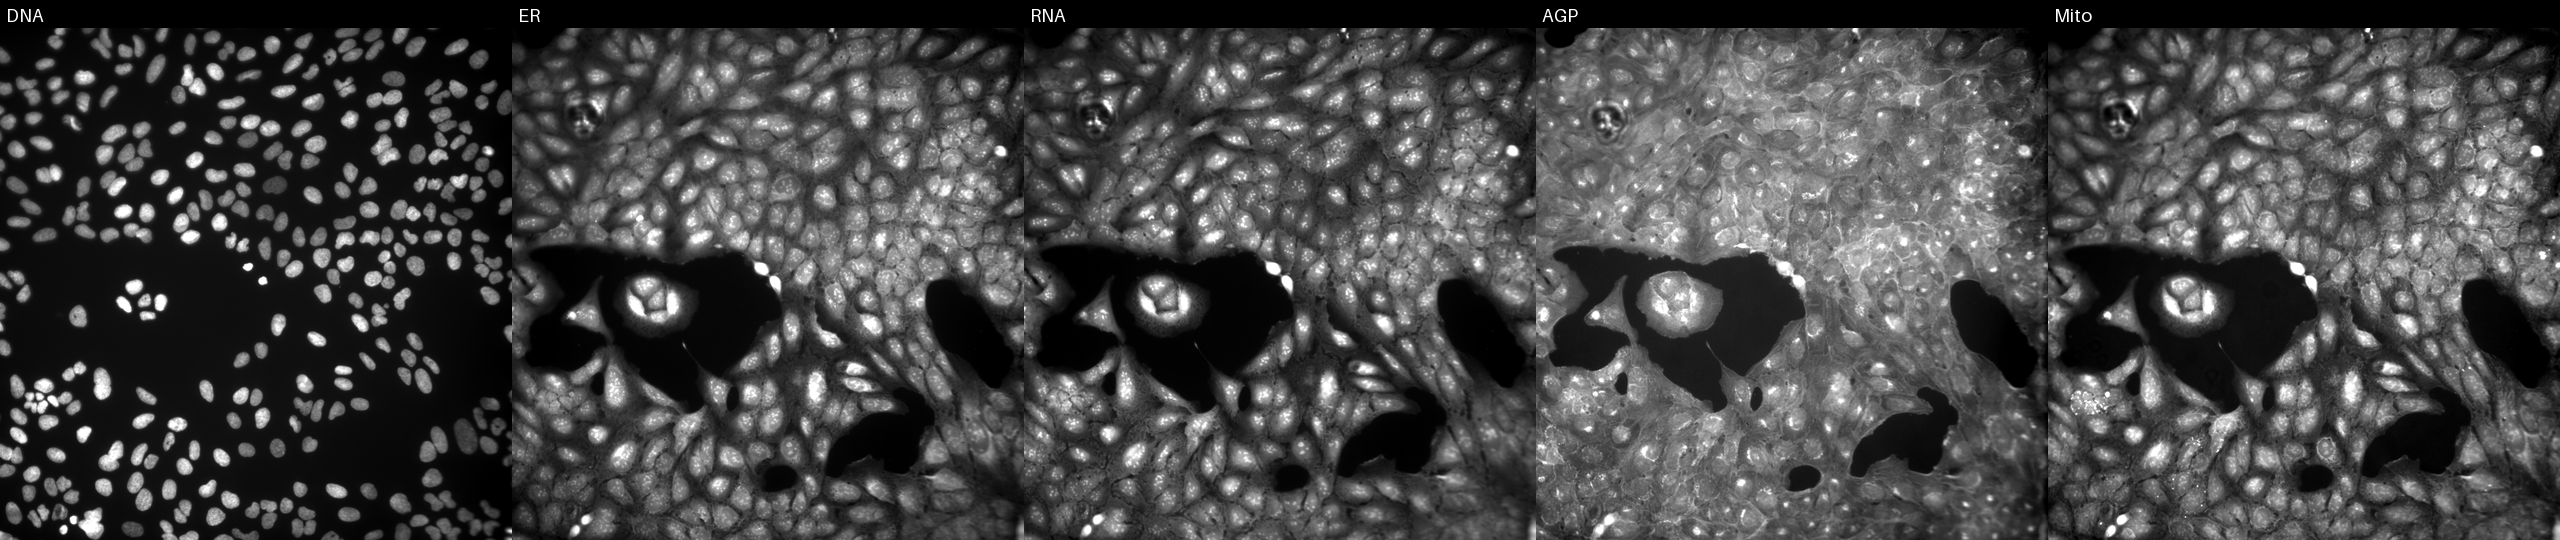
U2OS cells, Cell Painting assay, treated with a small-molecule compound (JUMP id JCP2022_053186). Panels show, left to right, Hoechst 33342, concanavalin A, SYTO 14, phalloidin and WGA, MitoTracker. Each panel is percentile-stretched 16-bit fluorescence.